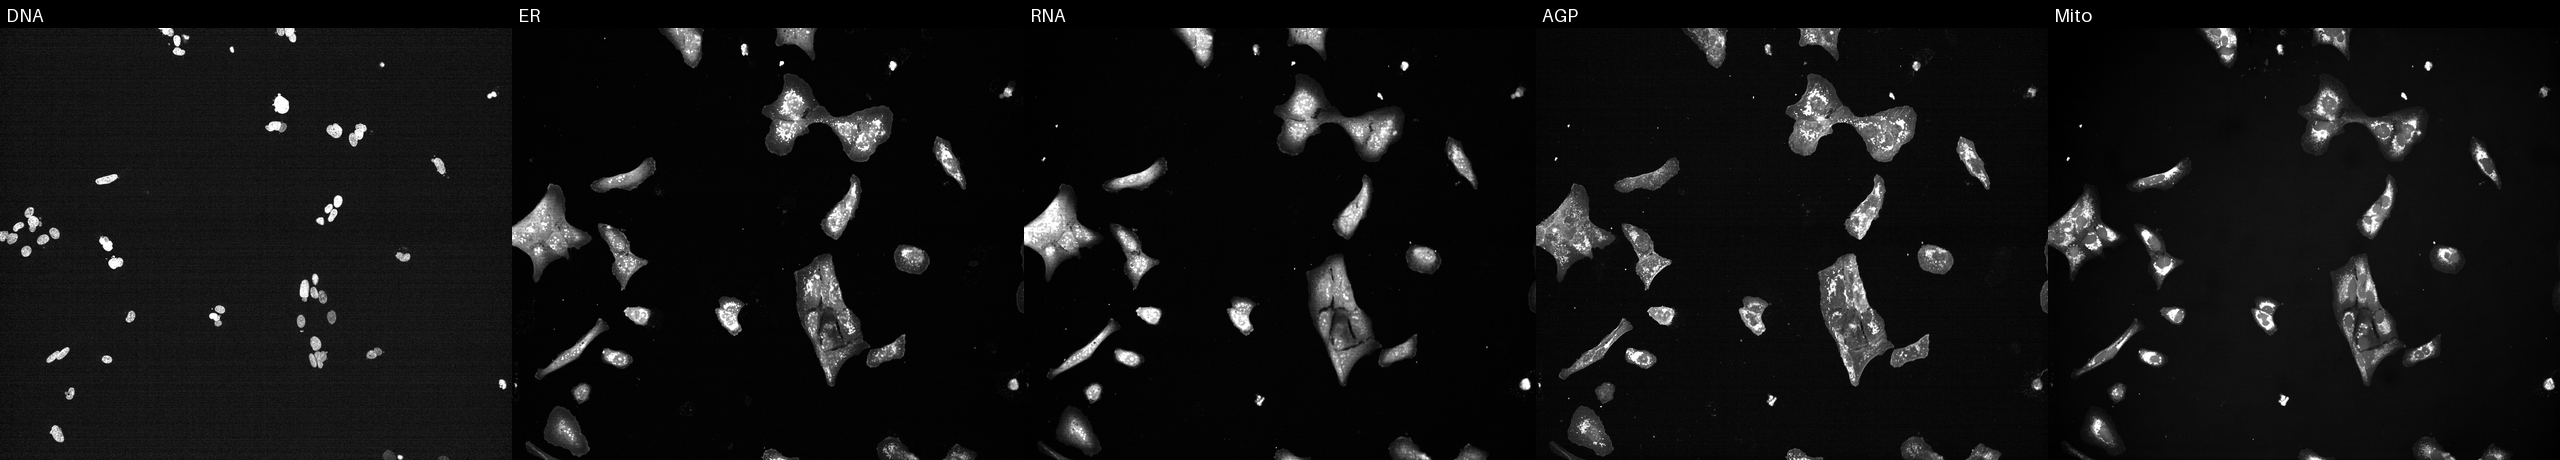
Channels (left→right): DNA, ER, RNA, AGP, and Mito. U2OS osteosarcoma cells perturbed with a small-molecule compound (InChIKey JOOXLOJCABQBSG-UHFFFAOYSA-N) (JUMP id JCP2022_041139). Cell Painting assay, JUMP-CP dataset.